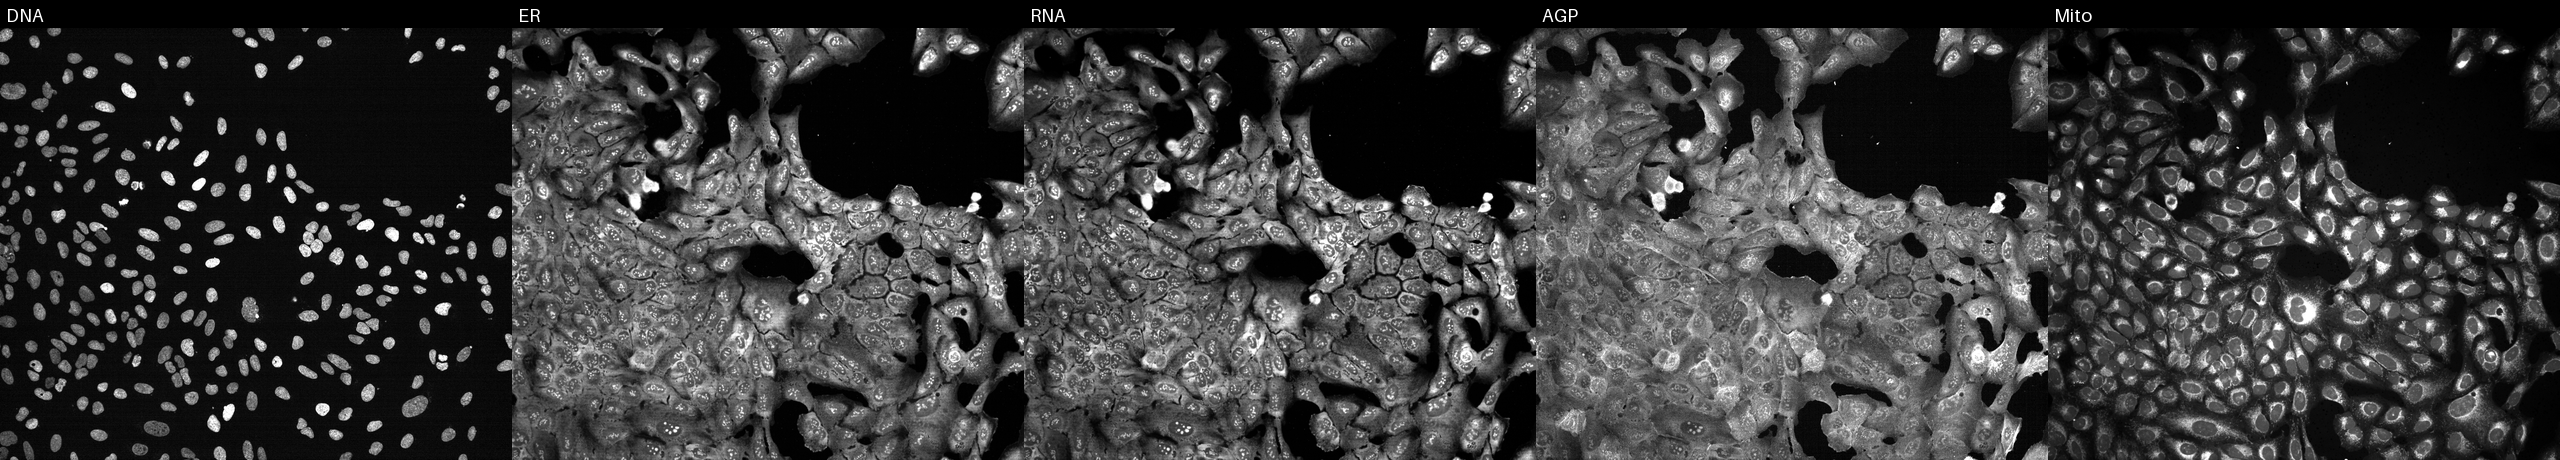
Channels (left→right): DNA (nuclei); ER (endoplasmic reticulum); RNA (nucleoli and cytoplasmic RNA); AGP (actin cytoskeleton, Golgi, and plasma membrane); Mito (mitochondria). U2OS osteosarcoma cells with ALDH6A1 knocked out by CRISPR (JUMP id JCP2022_800395). Cell Painting assay, JUMP-CP dataset.